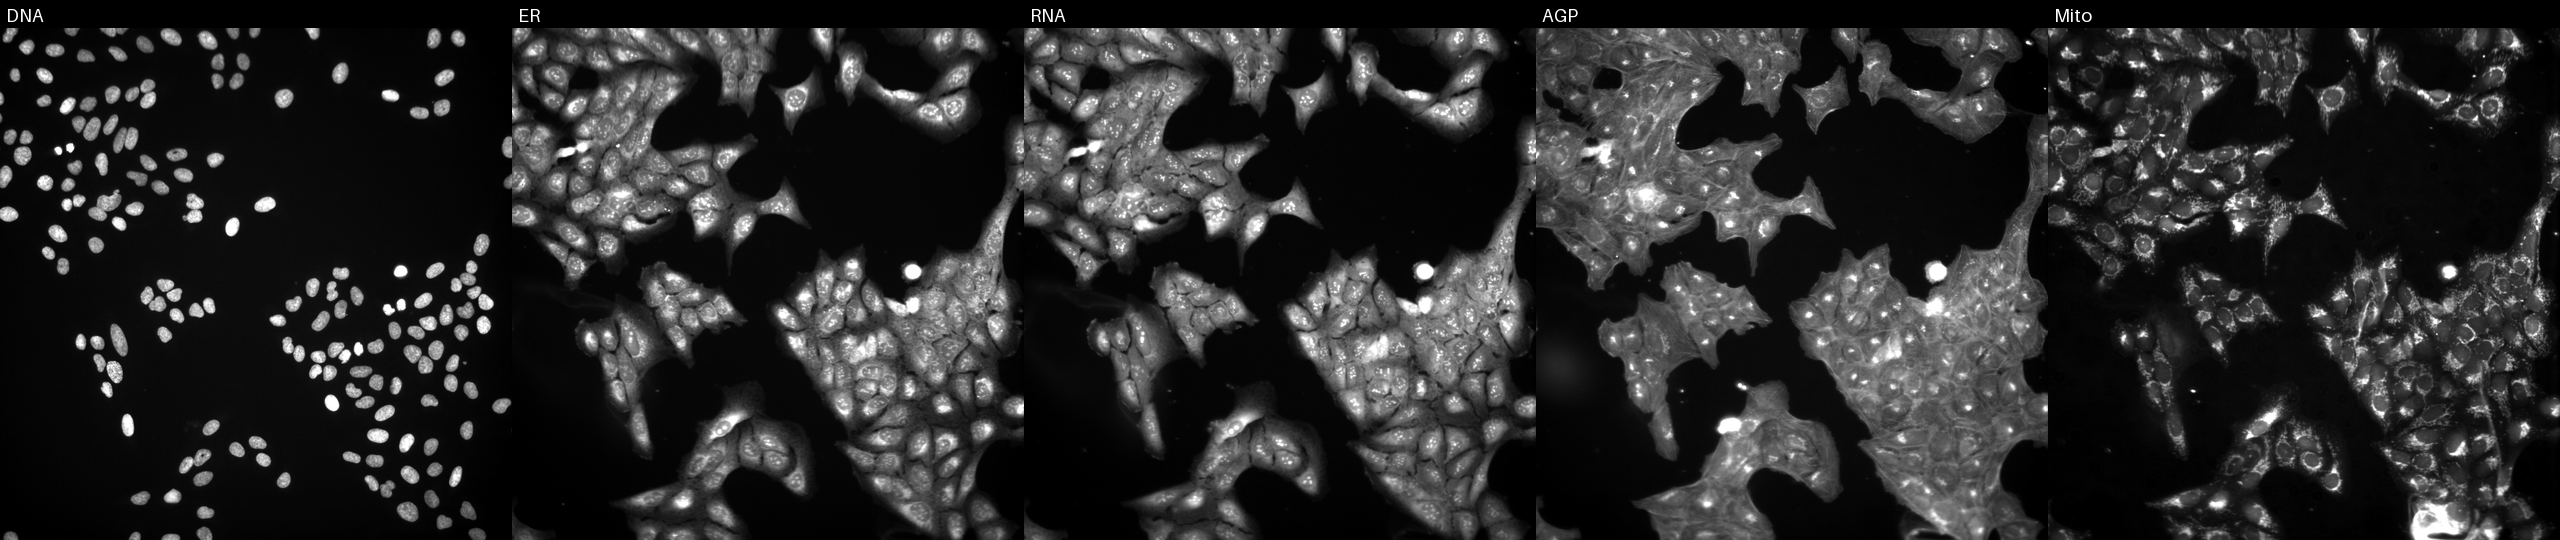
High-content fluorescence microscopy (Cell Painting). Cell line: U2OS. Perturbation: perturbed with a small-molecule compound. From left to right: DNA (nuclei); ER (endoplasmic reticulum); RNA (nucleoli and cytoplasmic RNA); AGP (actin cytoskeleton, Golgi, and plasma membrane); Mito (mitochondria).